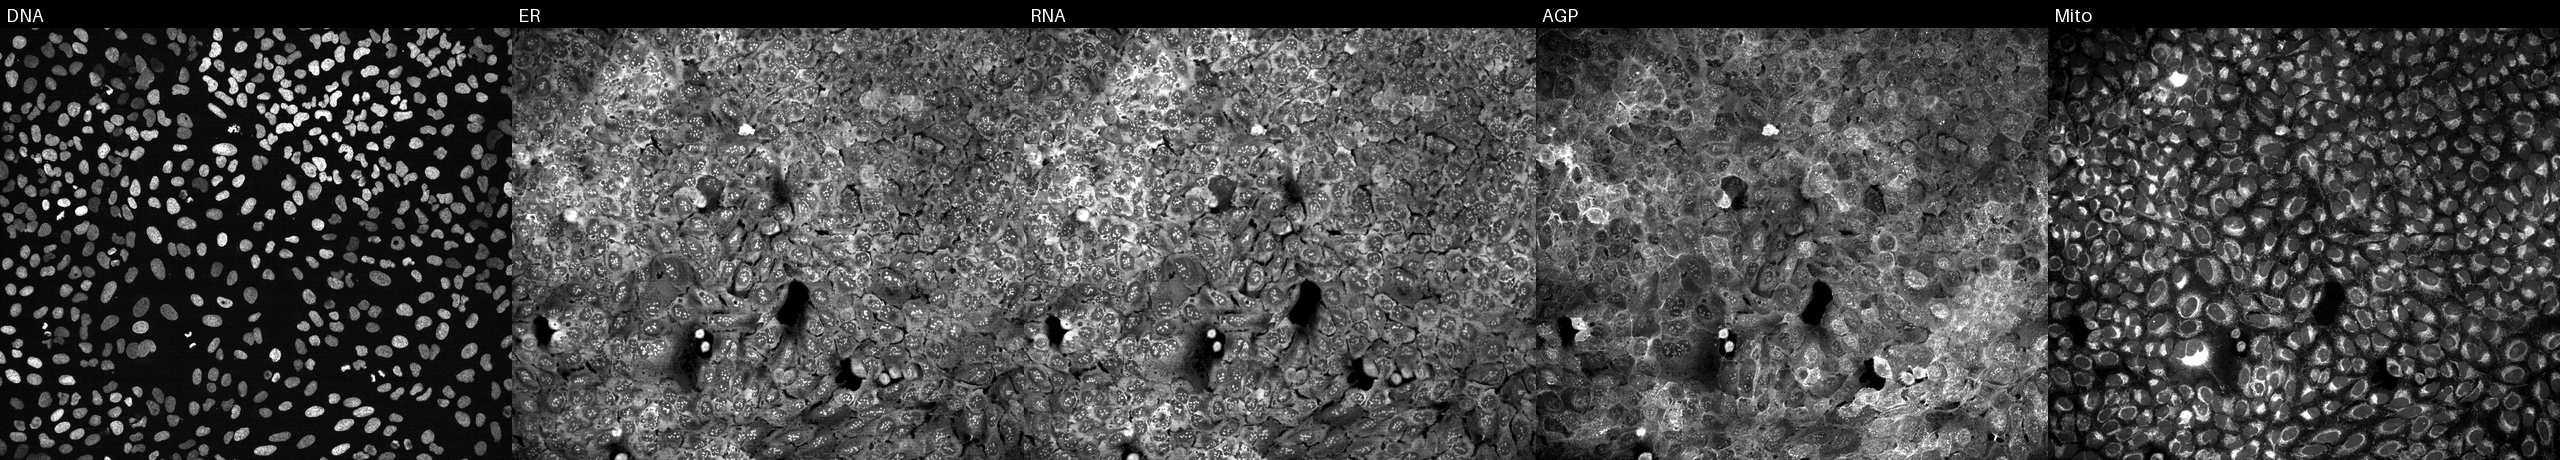
U2OS cells, Cell Painting assay, CRISPR-edited to disrupt INSM1. Panels show, left to right, Hoechst 33342, concanavalin A, SYTO 14, phalloidin and WGA, MitoTracker. Each panel is percentile-stretched 16-bit fluorescence.